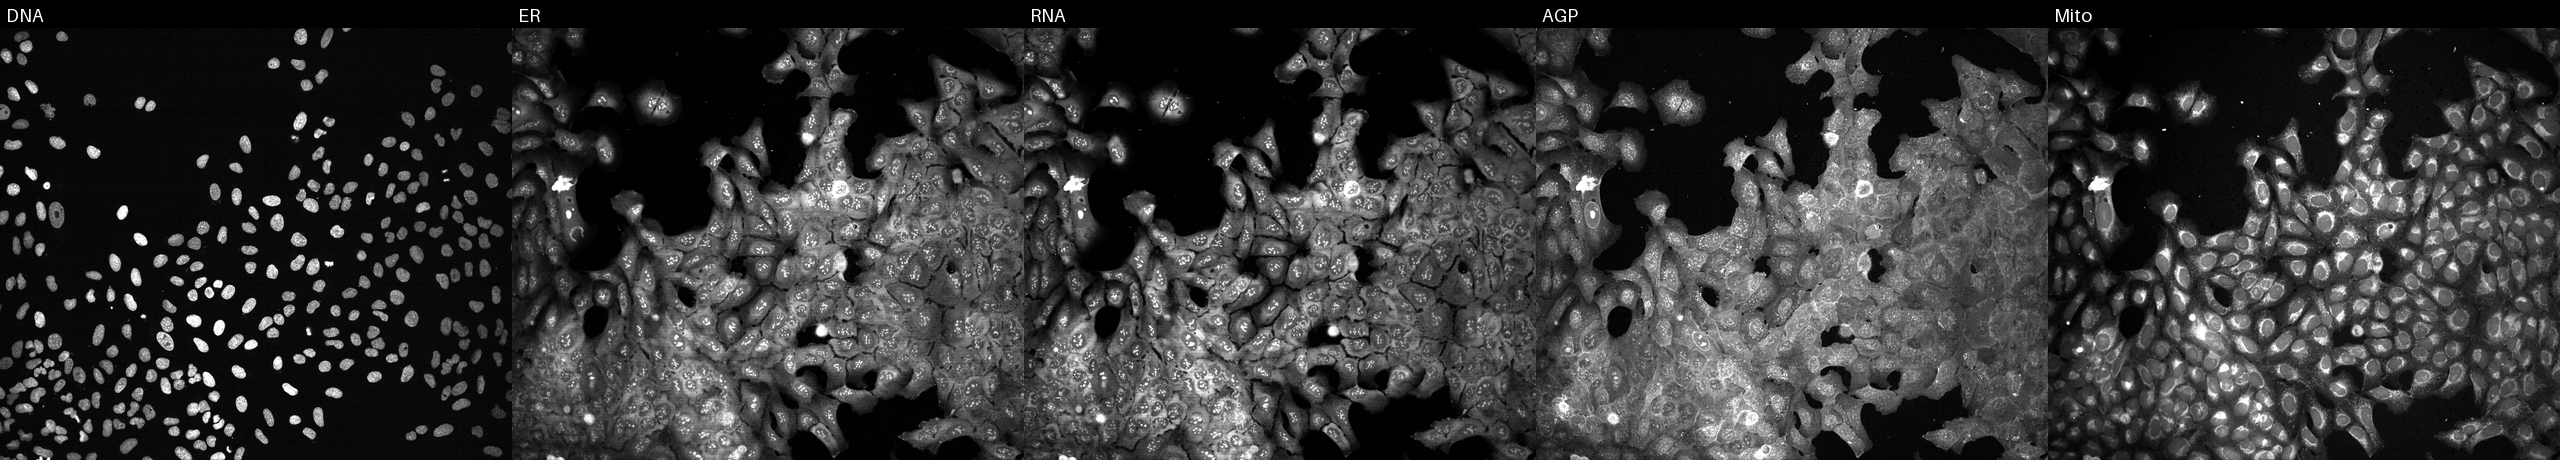
U2OS cells, Cell Painting assay, CRISPR-edited to disrupt DNPH1. Channels (left→right): DNA, ER, RNA, AGP, and Mito. Each panel is percentile-stretched 16-bit fluorescence.